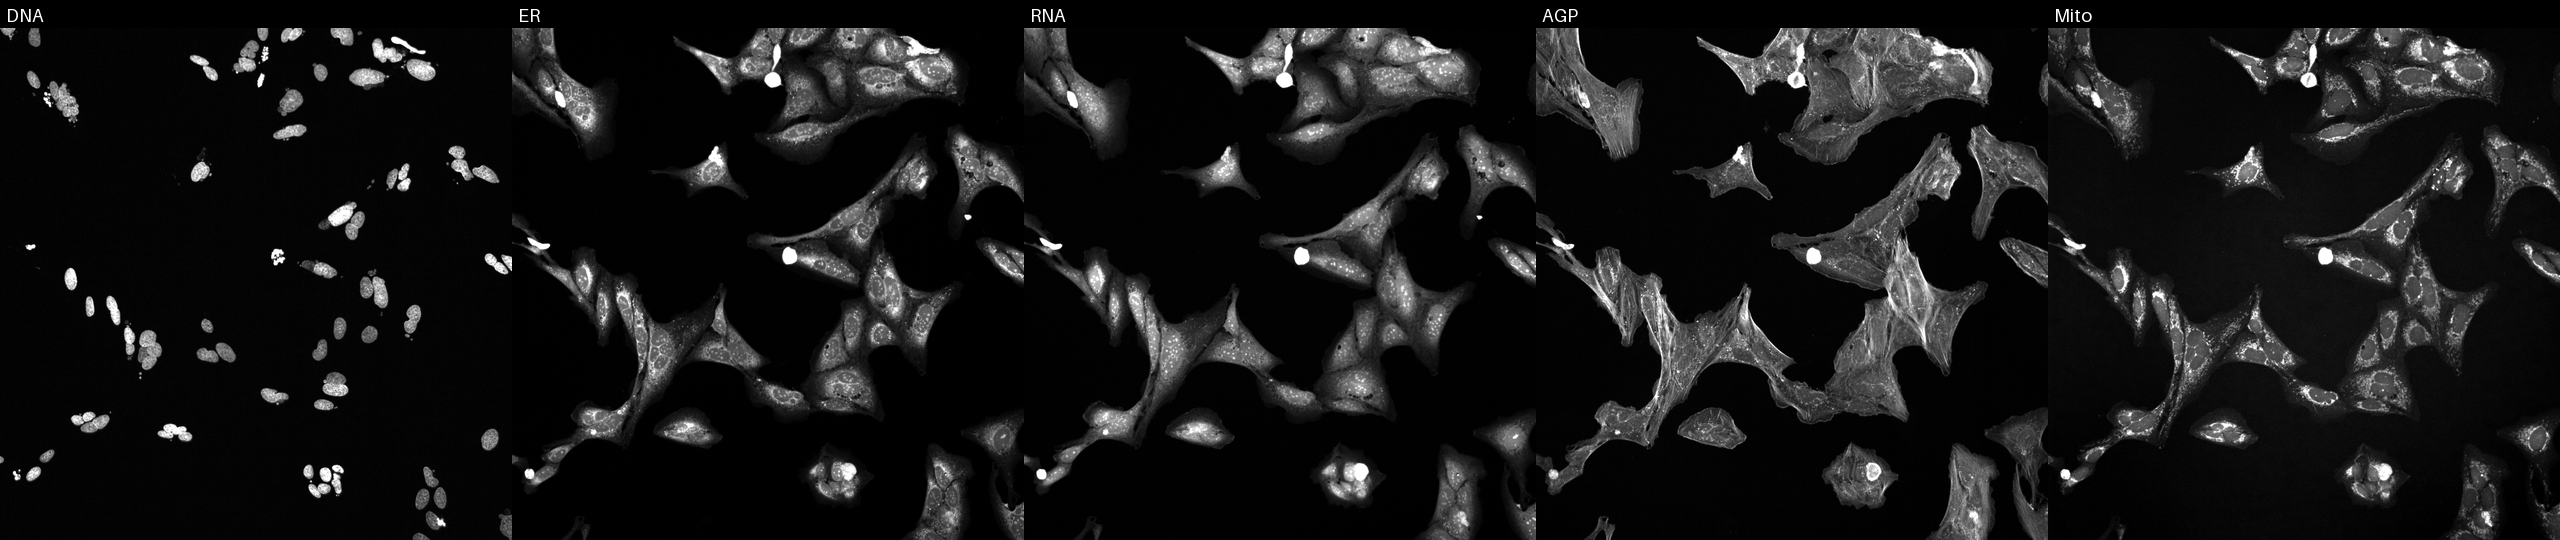
U2OS cells, Cell Painting assay, exposed to a small-molecule compound (InChIKey JOOXLOJCABQBSG-UHFFFAOYSA-N) (JUMP id JCP2022_041139). The five panels, left to right, show DNA (nuclei); ER (endoplasmic reticulum); RNA (nucleoli and cytoplasmic RNA); AGP (actin cytoskeleton, Golgi, and plasma membrane); Mito (mitochondria). Each panel is percentile-stretched 16-bit fluorescence.